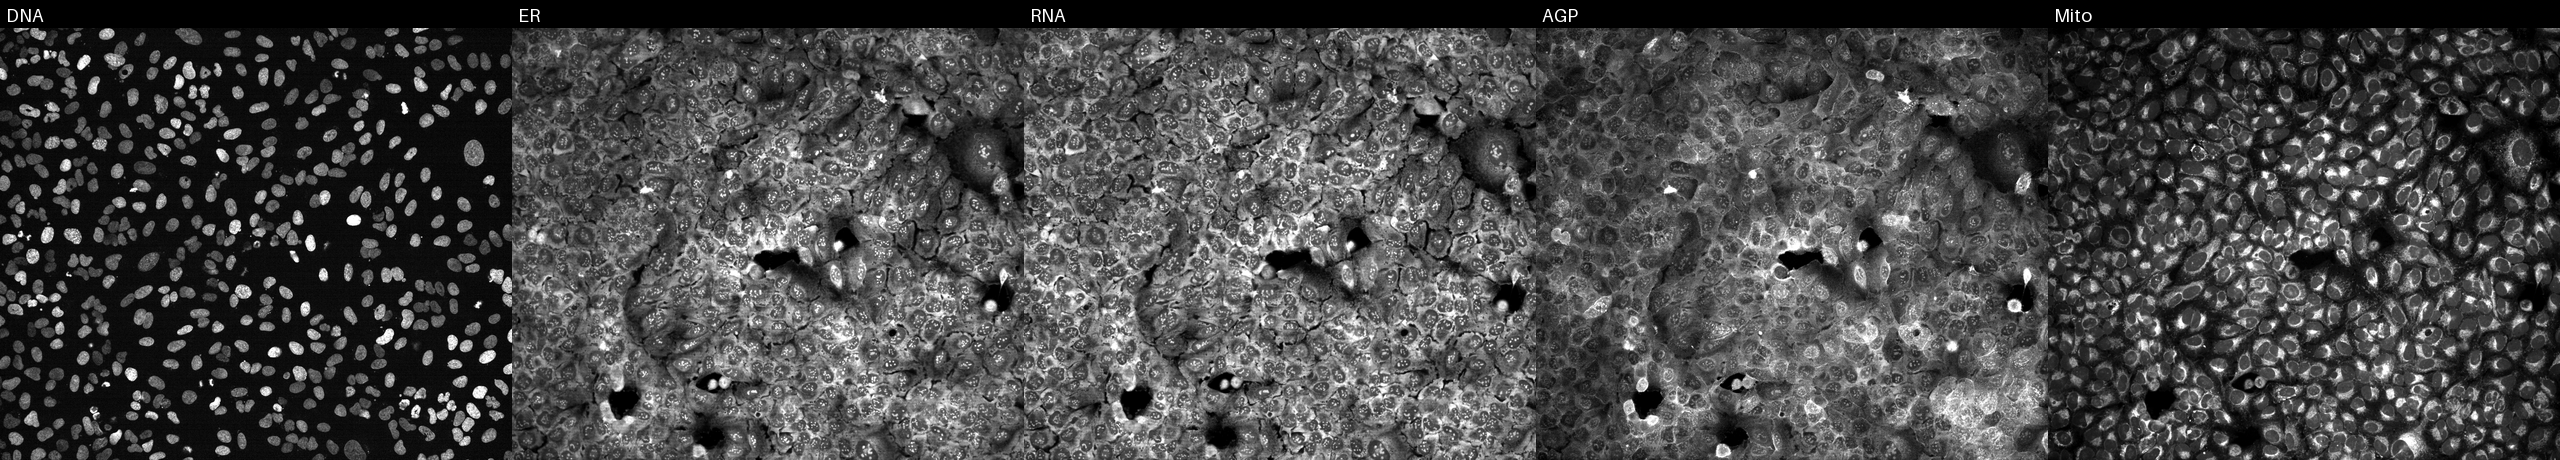
High-content fluorescence microscopy (Cell Painting). Cell line: U2OS. Perturbation: CRISPR-edited to disrupt GPAA1. The five panels, left to right, show Hoechst 33342, concanavalin A, SYTO 14, phalloidin and WGA, MitoTracker. Source 13, plate CP-CC9-R4-03, well F20.